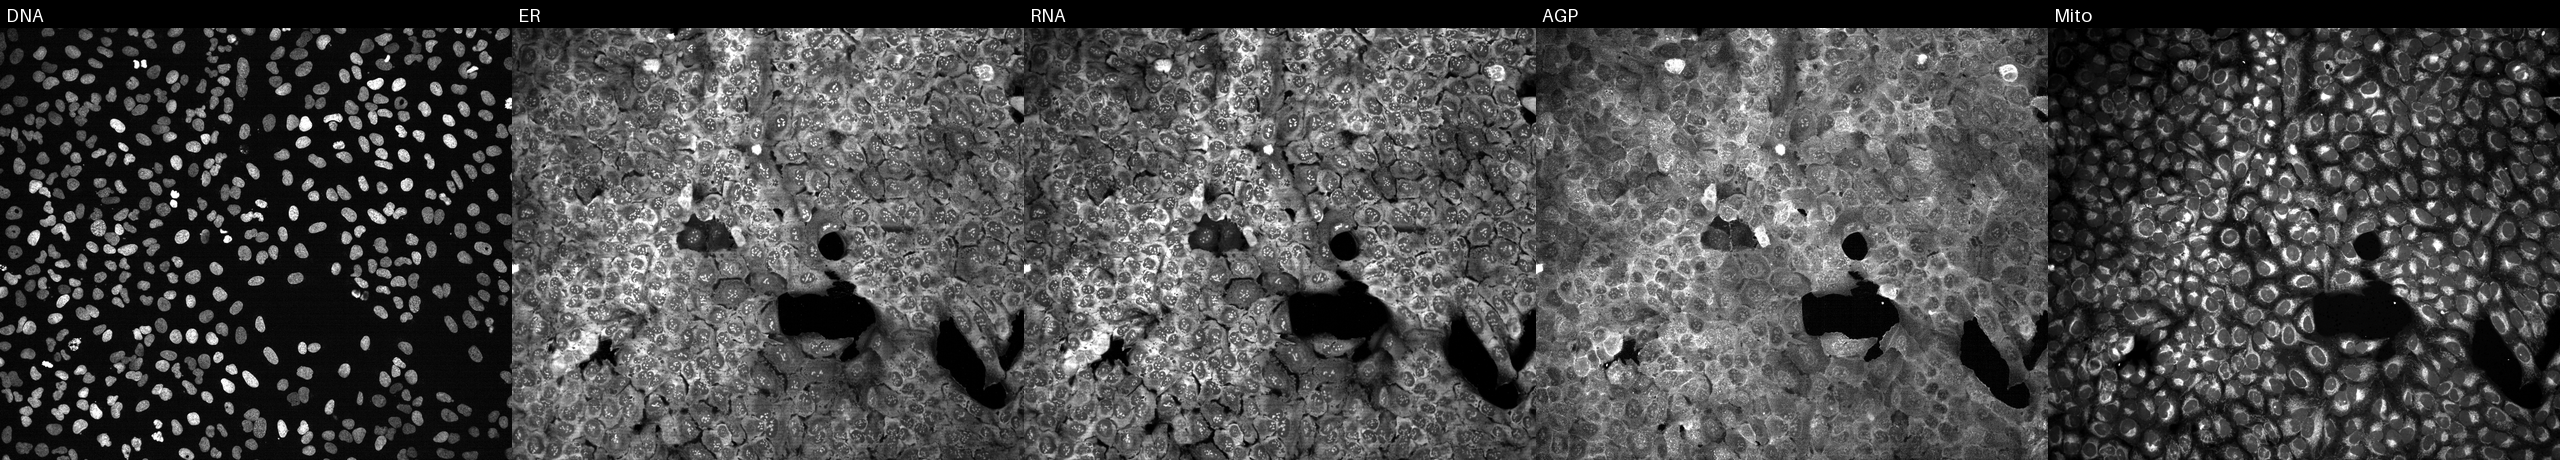
High-content fluorescence microscopy (Cell Painting). Cell line: U2OS. Perturbation: CRISPR-edited to disrupt SIRT3 (JUMP id JCP2022_806343). Panels show, left to right, Hoechst 33342, concanavalin A, SYTO 14, phalloidin and WGA, MitoTracker. Source 13, plate CP-CC9-R2-02, well M18.